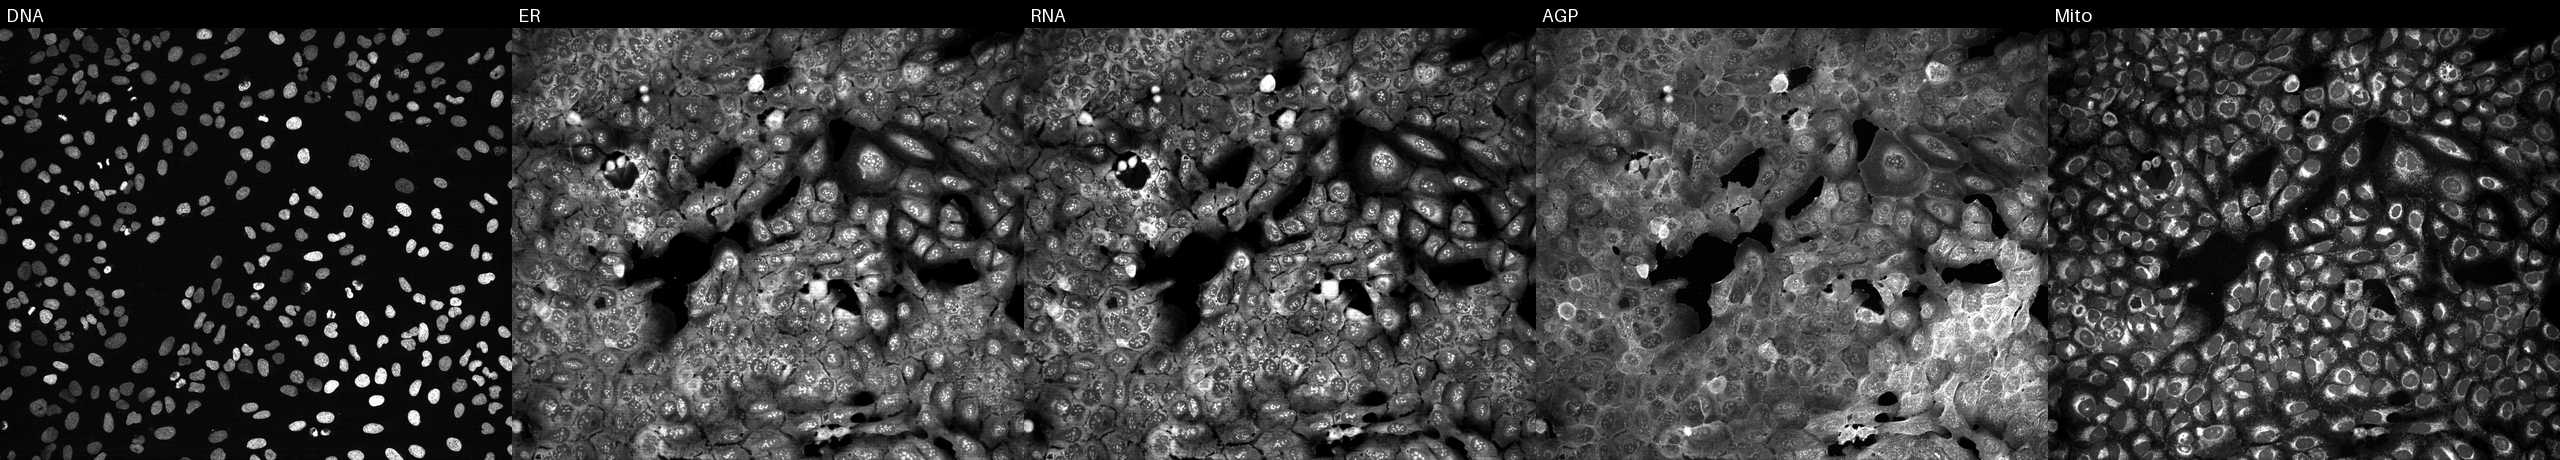
JUMP Cell Painting — CRISPR plate. U2OS cells with TUBB1 knocked out by CRISPR. Channels (left→right): DNA, ER, RNA, AGP, and Mito. Source 13, plate CP-CC9-R3-02, well B07.